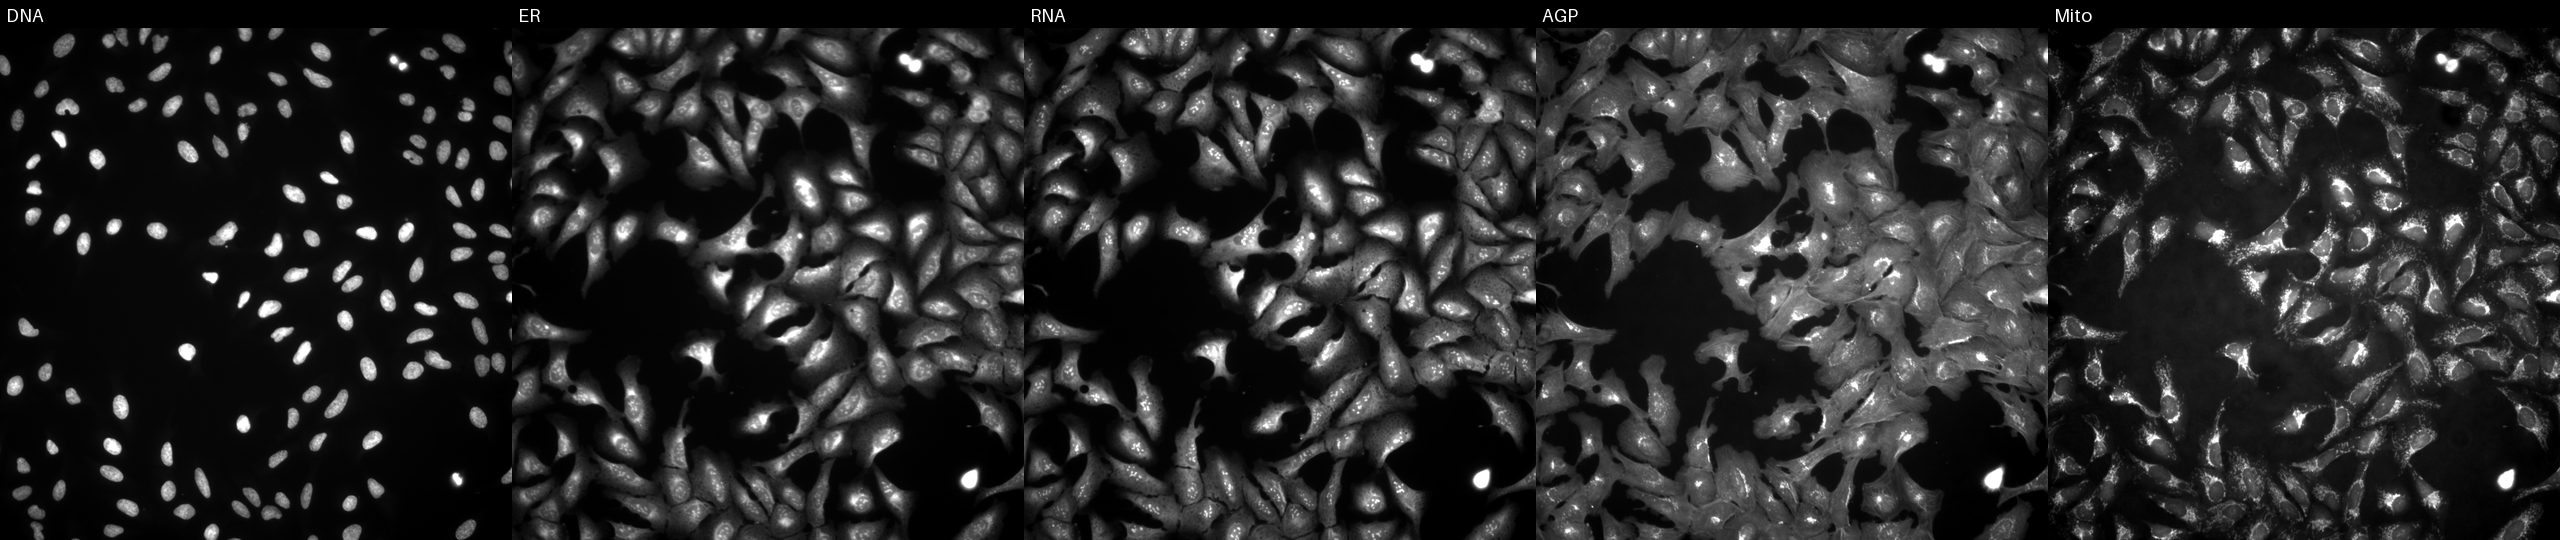
From left to right: DNA, ER, RNA, AGP, and Mito. U2OS osteosarcoma cells transduced with an ORF construct for ADA (JUMP id JCP2022_900021). Cell Painting assay, JUMP-CP dataset. Source 4, plate BR00123509, well E09.